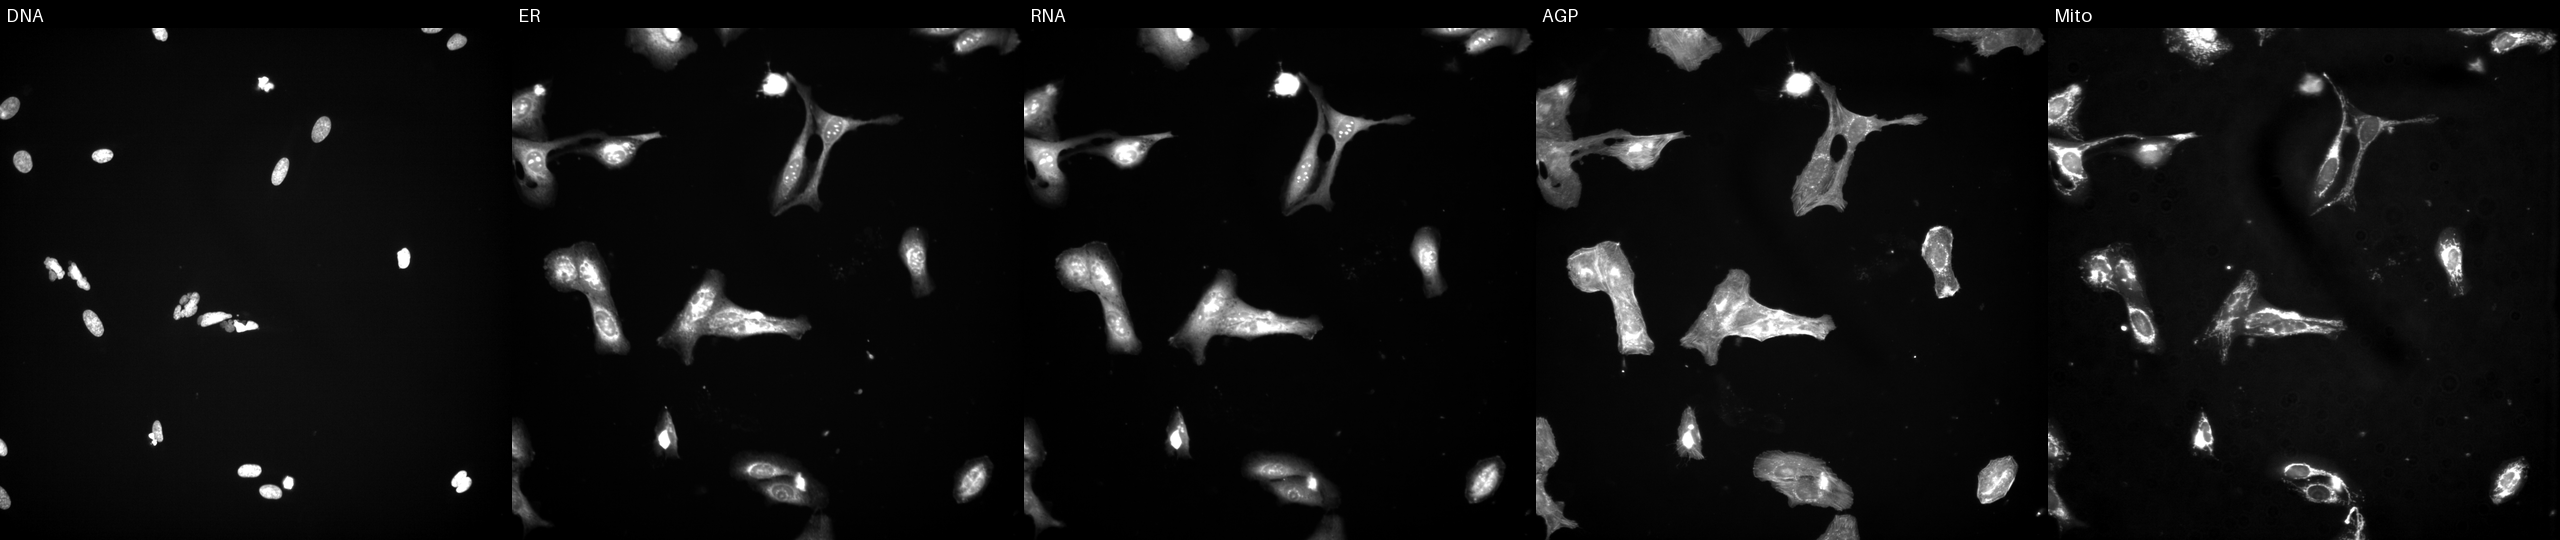
JUMP Cell Painting — TARGET2 plate. U2OS cells perturbed with a small-molecule compound (InChIKey GQXSULRYFDAMOO-UHFFFAOYSA-N) [SMILES: CN(c1ccccc1CN=c1[nH]c(=Nc2ccc3[nH]c(O)cc3c2)[nH]cc1C(F)(F)F)S(C)(=O)=O]. Channels (left→right): DNA (nuclei); ER (endoplasmic reticulum); RNA (nucleoli and cytoplasmic RNA); AGP (actin cytoskeleton, Golgi, and plasma membrane); Mito (mitochondria). Source 3, plate JCPQC053, well G06.